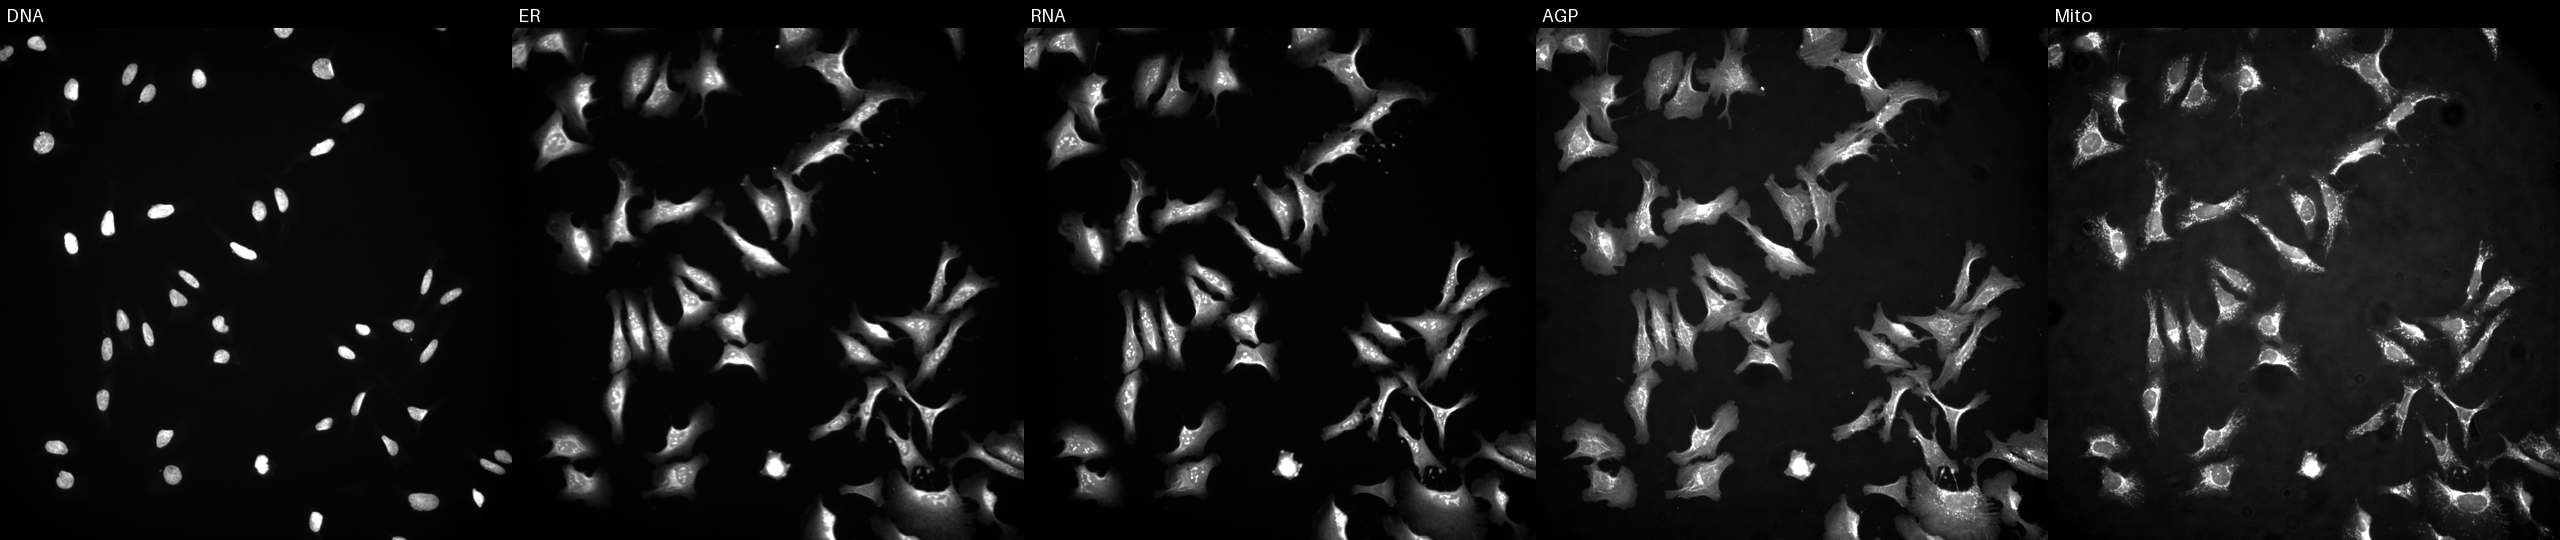
U2OS cells, Cell Painting assay, transduced with an ORF construct for LINC01711. Panels show, left to right, Hoechst 33342, concanavalin A, SYTO 14, phalloidin and WGA, MitoTracker. Each panel is percentile-stretched 16-bit fluorescence. Source 4, plate BR00124787, well K05.